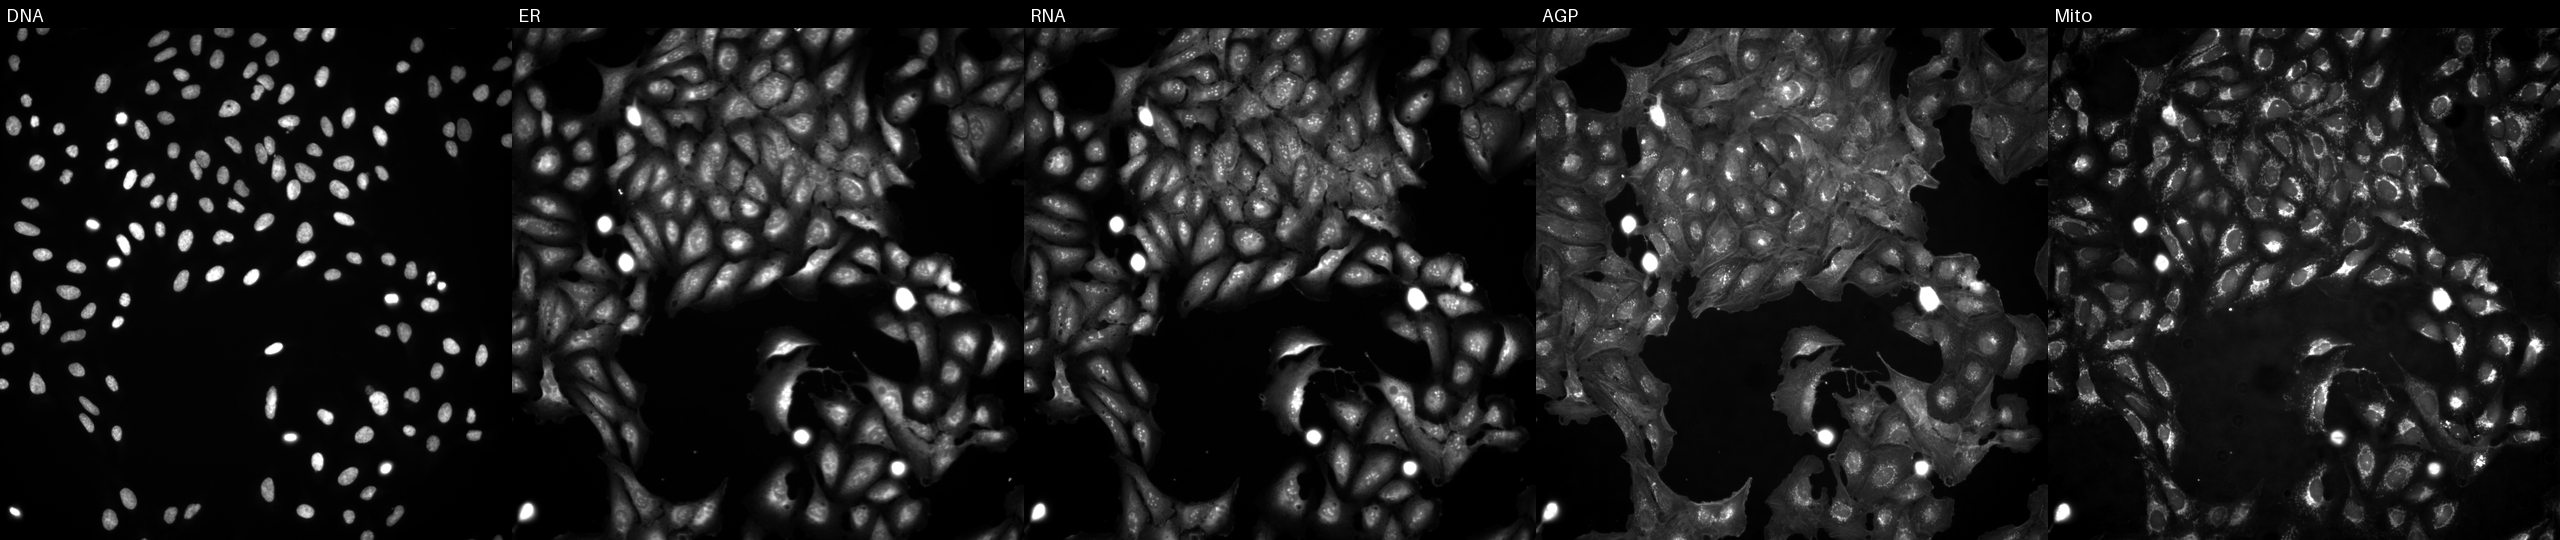
The five panels, left to right, show DNA (nuclei); ER (endoplasmic reticulum); RNA (nucleoli and cytoplasmic RNA); AGP (actin cytoskeleton, Golgi, and plasma membrane); Mito (mitochondria). U2OS osteosarcoma cells in an empty control well (no perturbation) (JUMP id JCP2022_999999). Cell Painting assay, JUMP-CP dataset. Source 4, plate BR00124793, well M10.